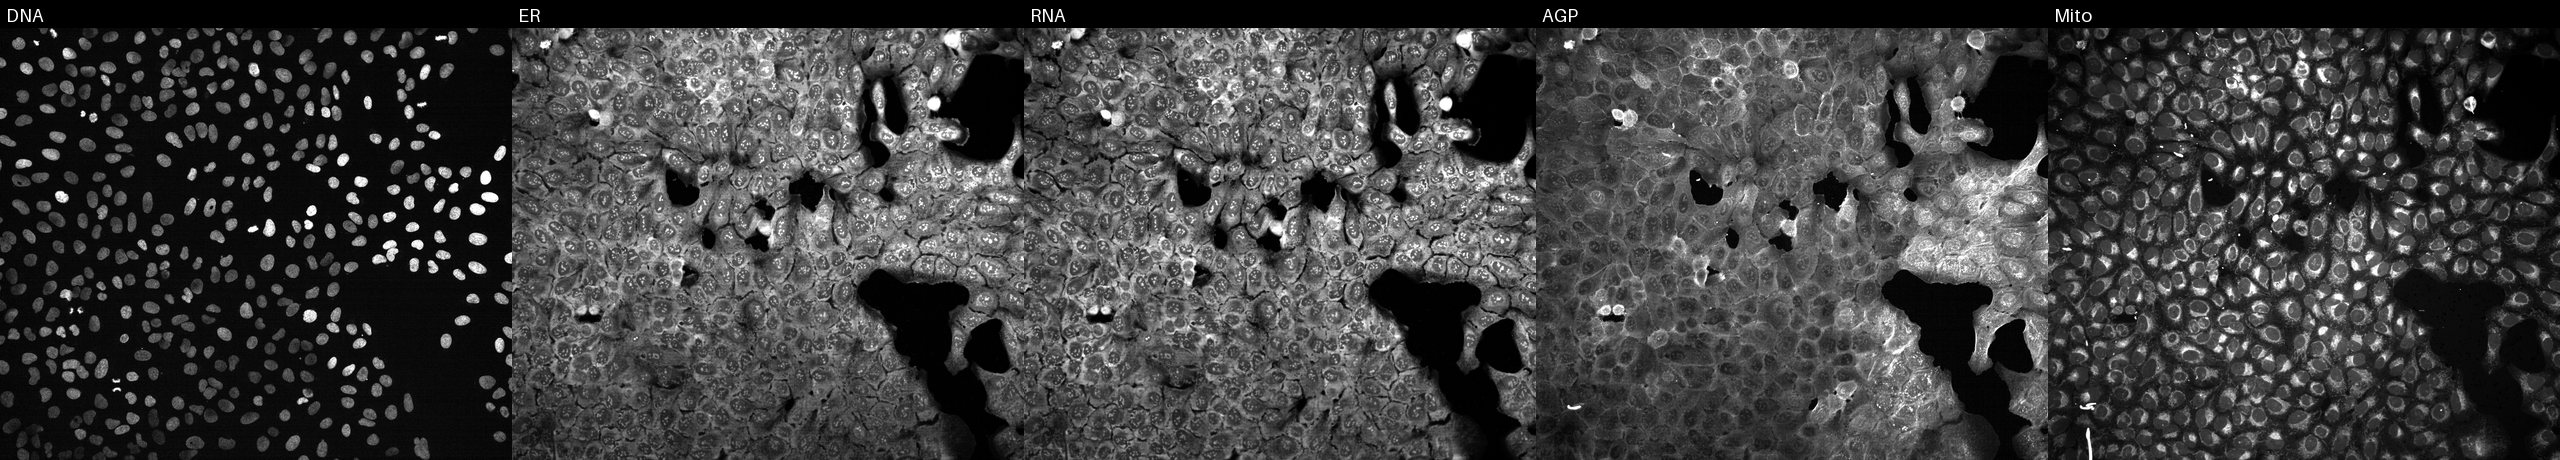
Five-channel Cell Painting image of U2OS cells following CRISPR knockout of ARHGEF7 (JUMP id JCP2022_800573). From left to right: DNA, ER, RNA, AGP, and Mito. Source 13, plate CP-CC9-R2-01, well A03.